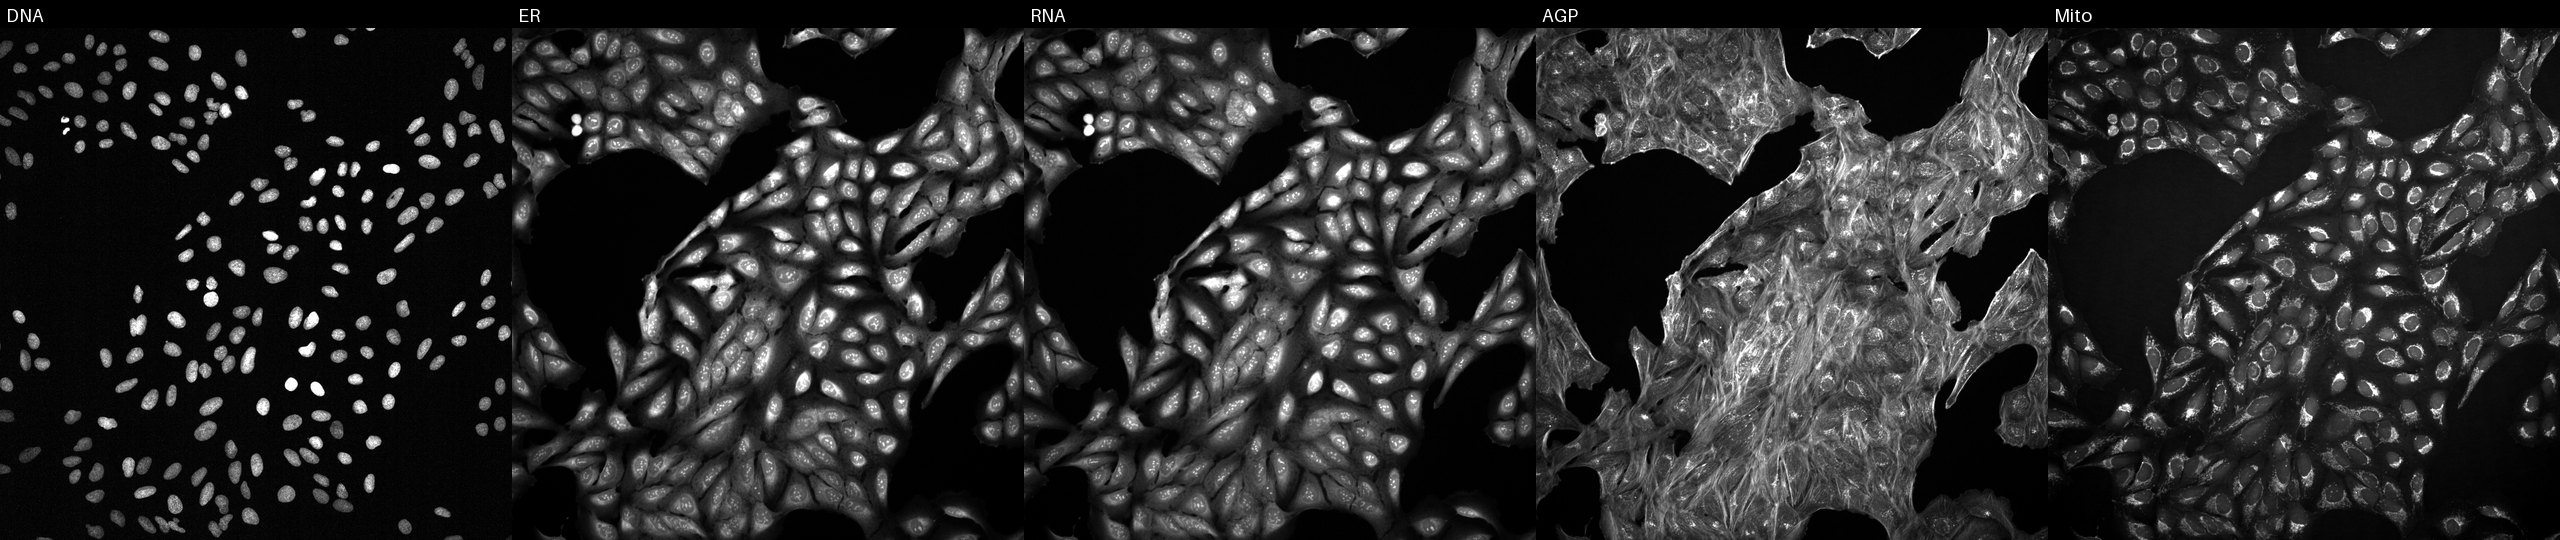
High-content fluorescence microscopy (Cell Painting). Cell line: U2OS. Perturbation: exposed to DMSO alone as a negative control. The five panels, left to right, show DNA, ER, RNA, AGP, and Mito.